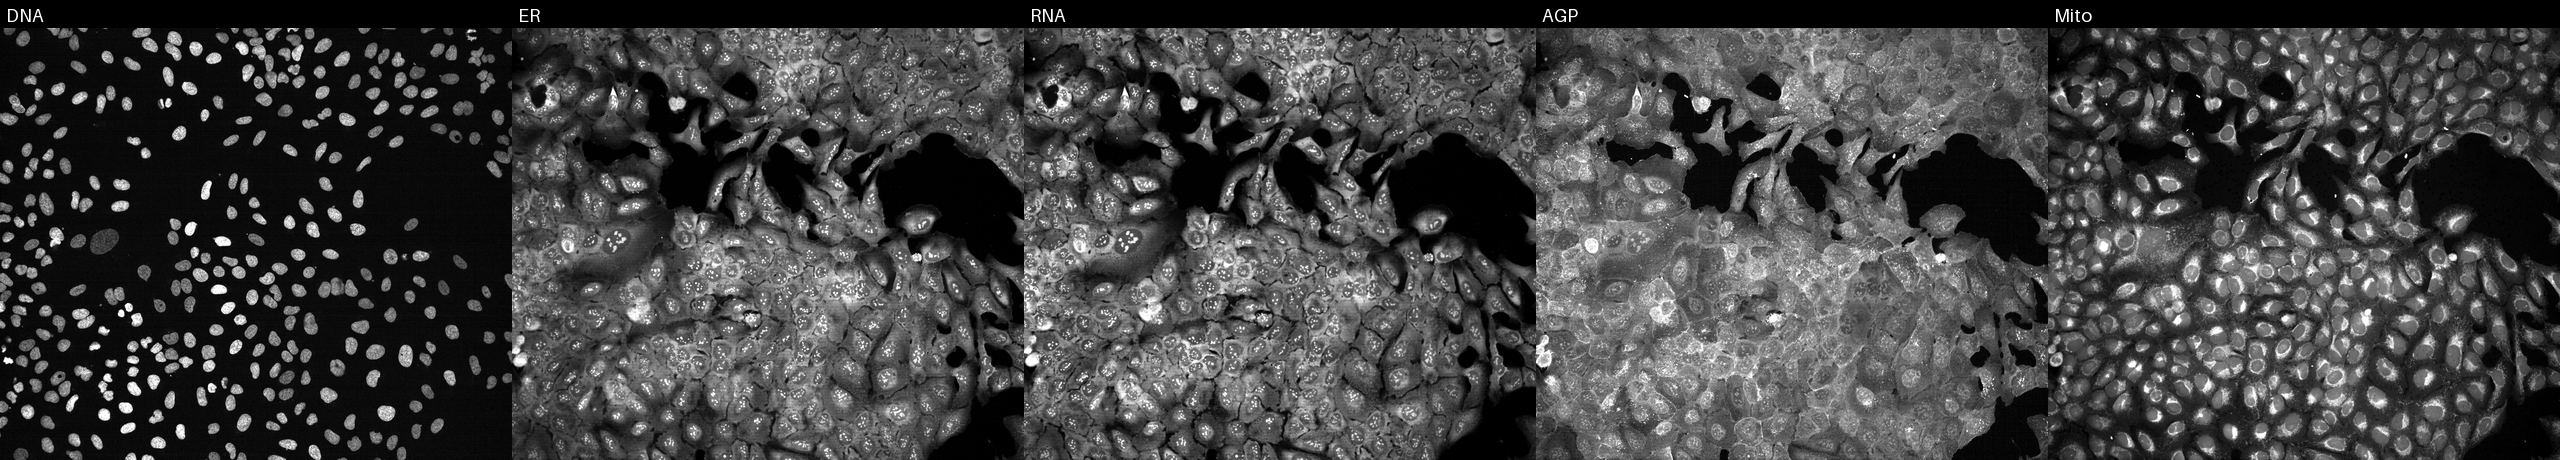
High-content fluorescence microscopy (Cell Painting). Cell line: U2OS. Perturbation: CRISPR-edited to disrupt SLC44A1. The five panels, left to right, show Hoechst 33342, concanavalin A, SYTO 14, phalloidin and WGA, MitoTracker.